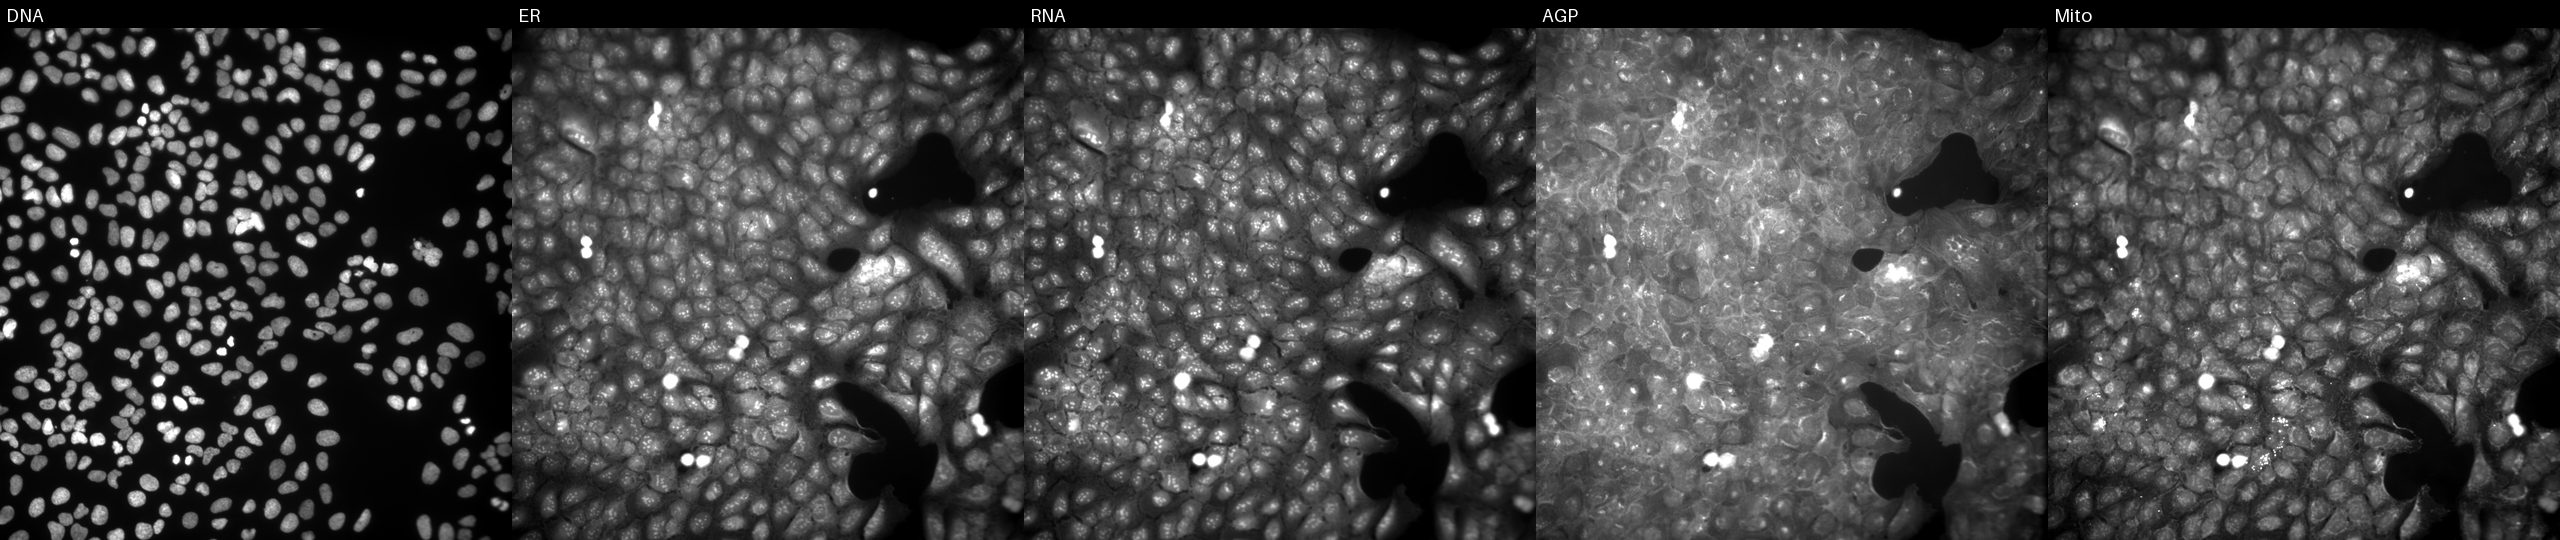
U2OS cells, Cell Painting assay, treated with a small-molecule compound (InChIKey SQELFMOZMHVIGU-UHFFFAOYSA-N) [SMILES: CSc1nc2ccccc2c(=O)n1-c1cccc(C)c1] (JUMP id JCP2022_084904). From left to right: DNA (nuclei); ER (endoplasmic reticulum); RNA (nucleoli and cytoplasmic RNA); AGP (actin cytoskeleton, Golgi, and plasma membrane); Mito (mitochondria). Each panel is percentile-stretched 16-bit fluorescence. Source 9, plate GR00003382, well Z37.